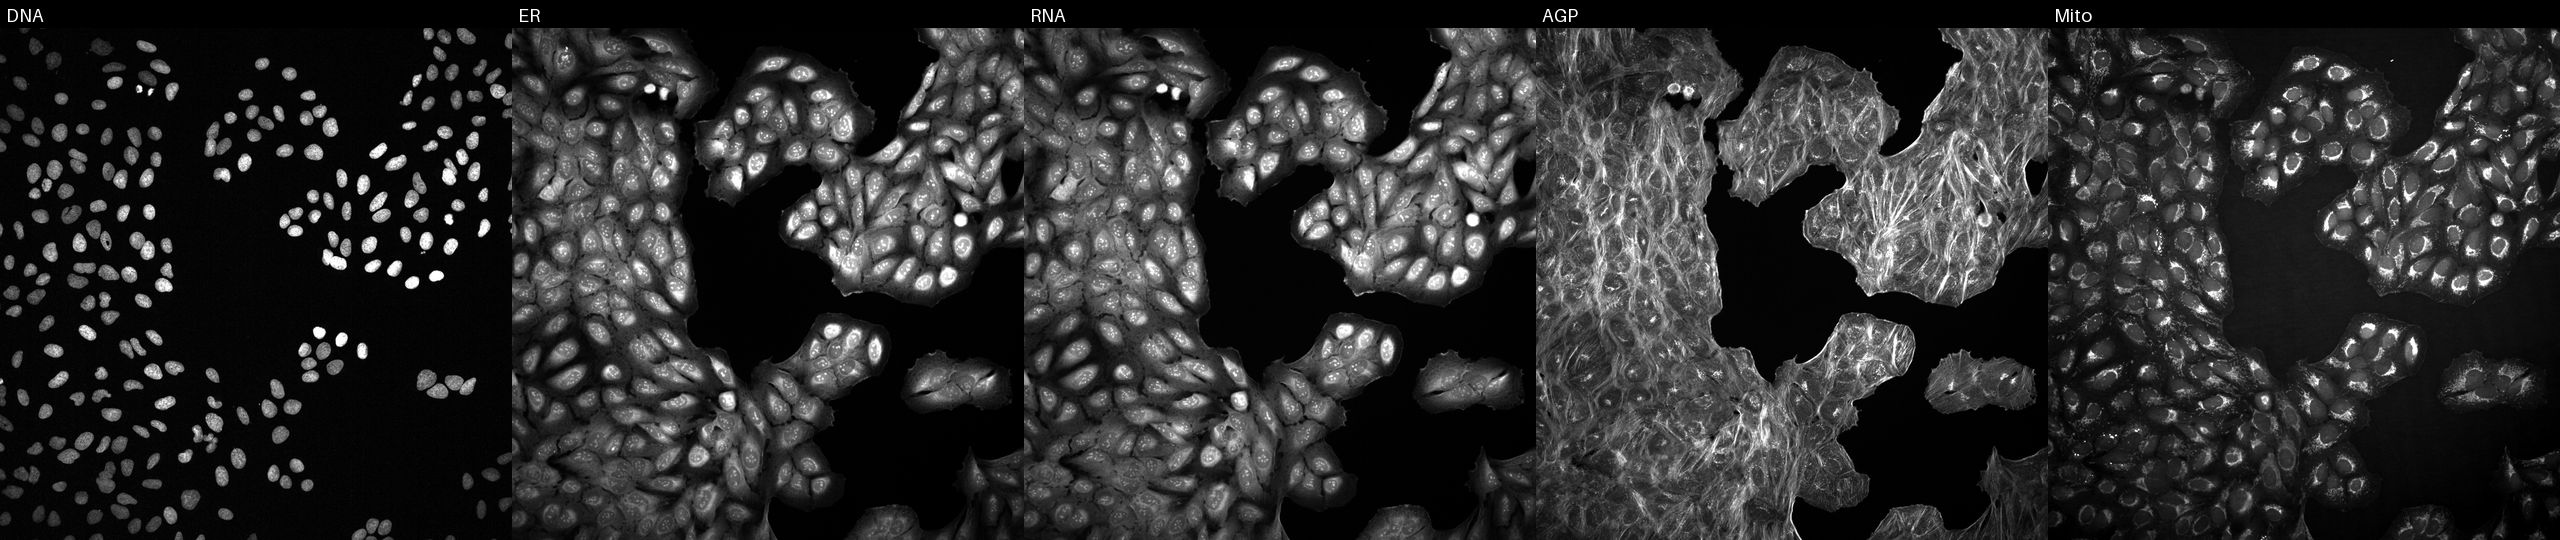
Five-channel Cell Painting image of U2OS cells exposed to a small-molecule compound. Panels show, left to right, DNA, ER, RNA, AGP, and Mito.